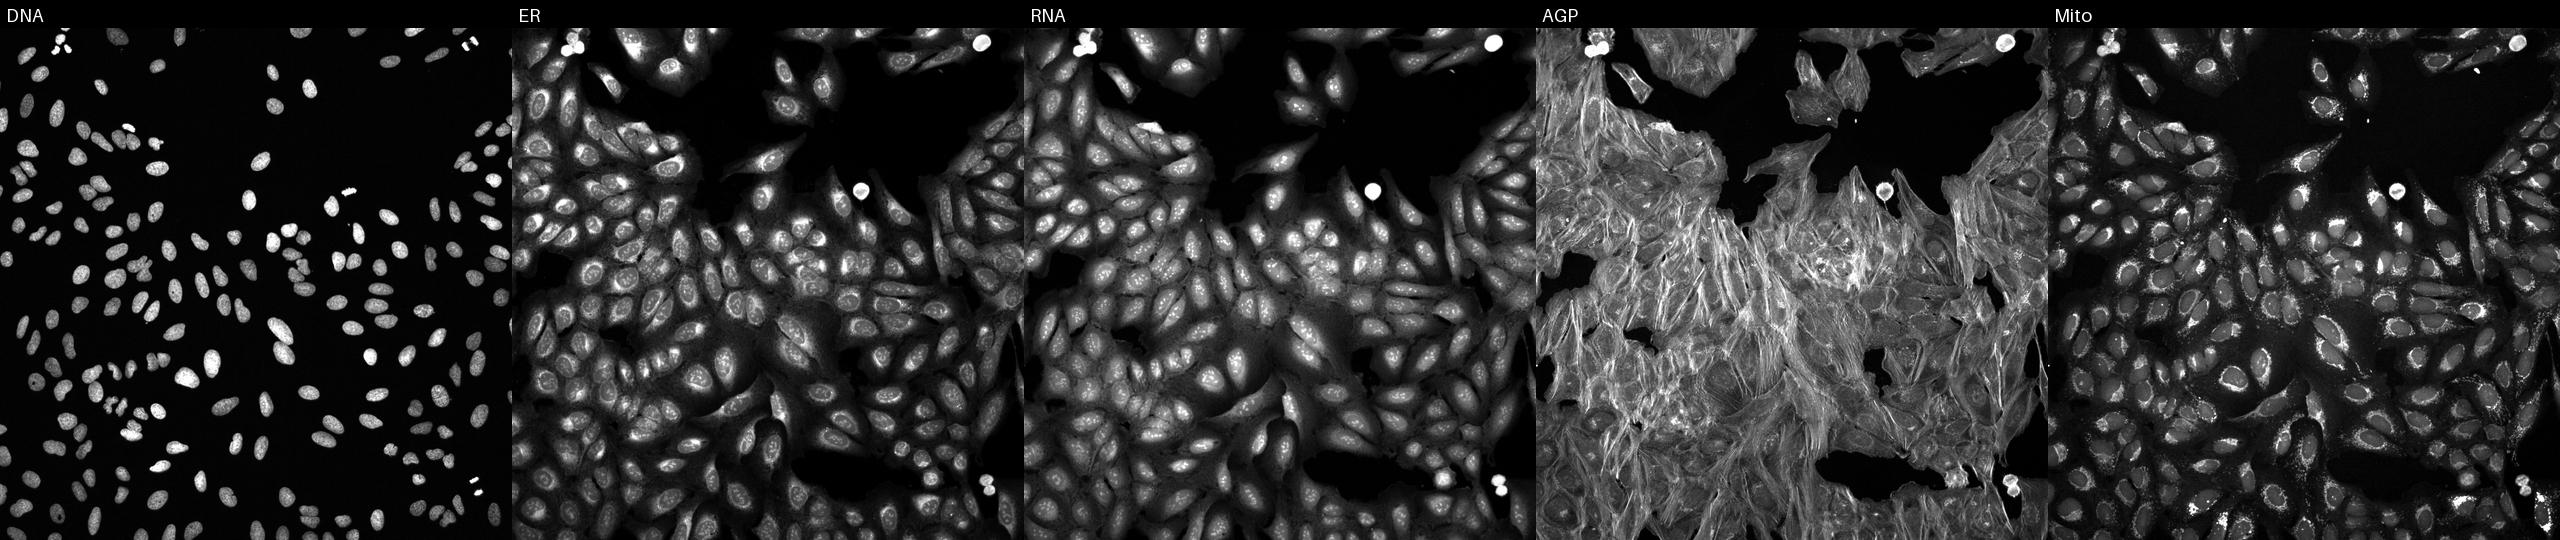
U2OS cells, Cell Painting assay, treated with a small-molecule compound [SMILES: CCn1nc(C)c(CCN(C)S(=O)(=O)c2ccc(C)c(C)c2)c1C]. From left to right: Hoechst 33342, concanavalin A, SYTO 14, phalloidin and WGA, MitoTracker. Each panel is percentile-stretched 16-bit fluorescence.